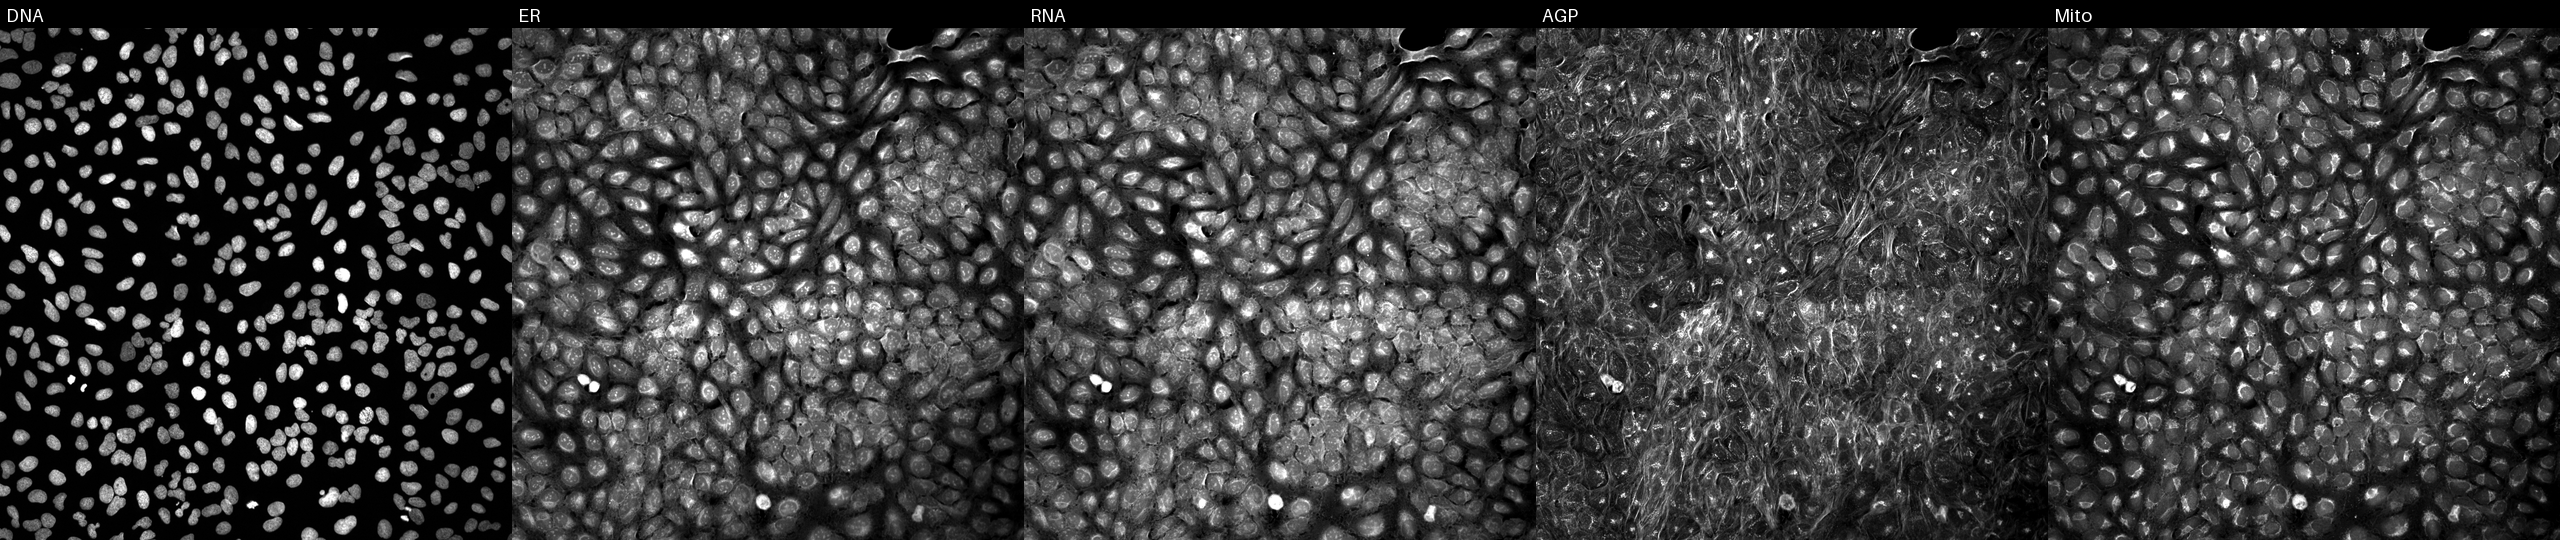
High-content fluorescence microscopy (Cell Painting). Cell line: U2OS. Perturbation: exposed to a small-molecule compound (InChIKey QUUFNCHAHRKILO-UHFFFAOYSA-N) [SMILES: Cn1cc(C2(C)CN(C(=O)NCc3cccc(Cl)c3)CCO2)cn1]. Channels (left→right): DNA (nuclei); ER (endoplasmic reticulum); RNA (nucleoli and cytoplasmic RNA); AGP (actin cytoskeleton, Golgi, and plasma membrane); Mito (mitochondria).